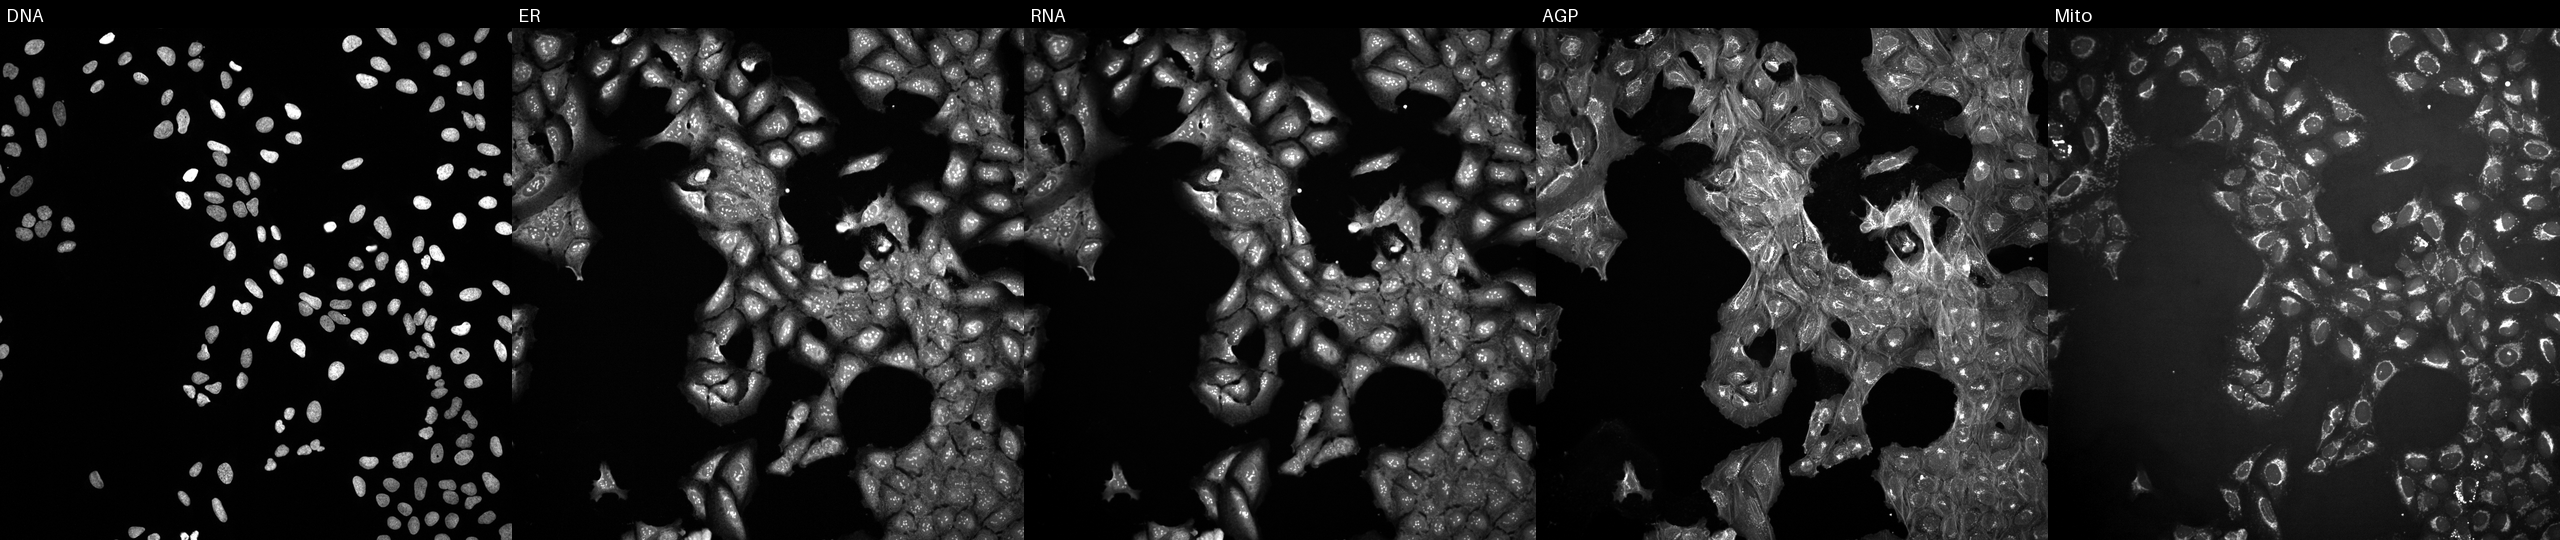
JUMP Cell Painting — COMPOUND plate. U2OS cells treated with DMSO vehicle only (negative control) (JUMP id JCP2022_033924). Channels (left→right): Hoechst 33342, concanavalin A, SYTO 14, phalloidin and WGA, MitoTracker. Source 10, plate Dest210531-152149, well H02.